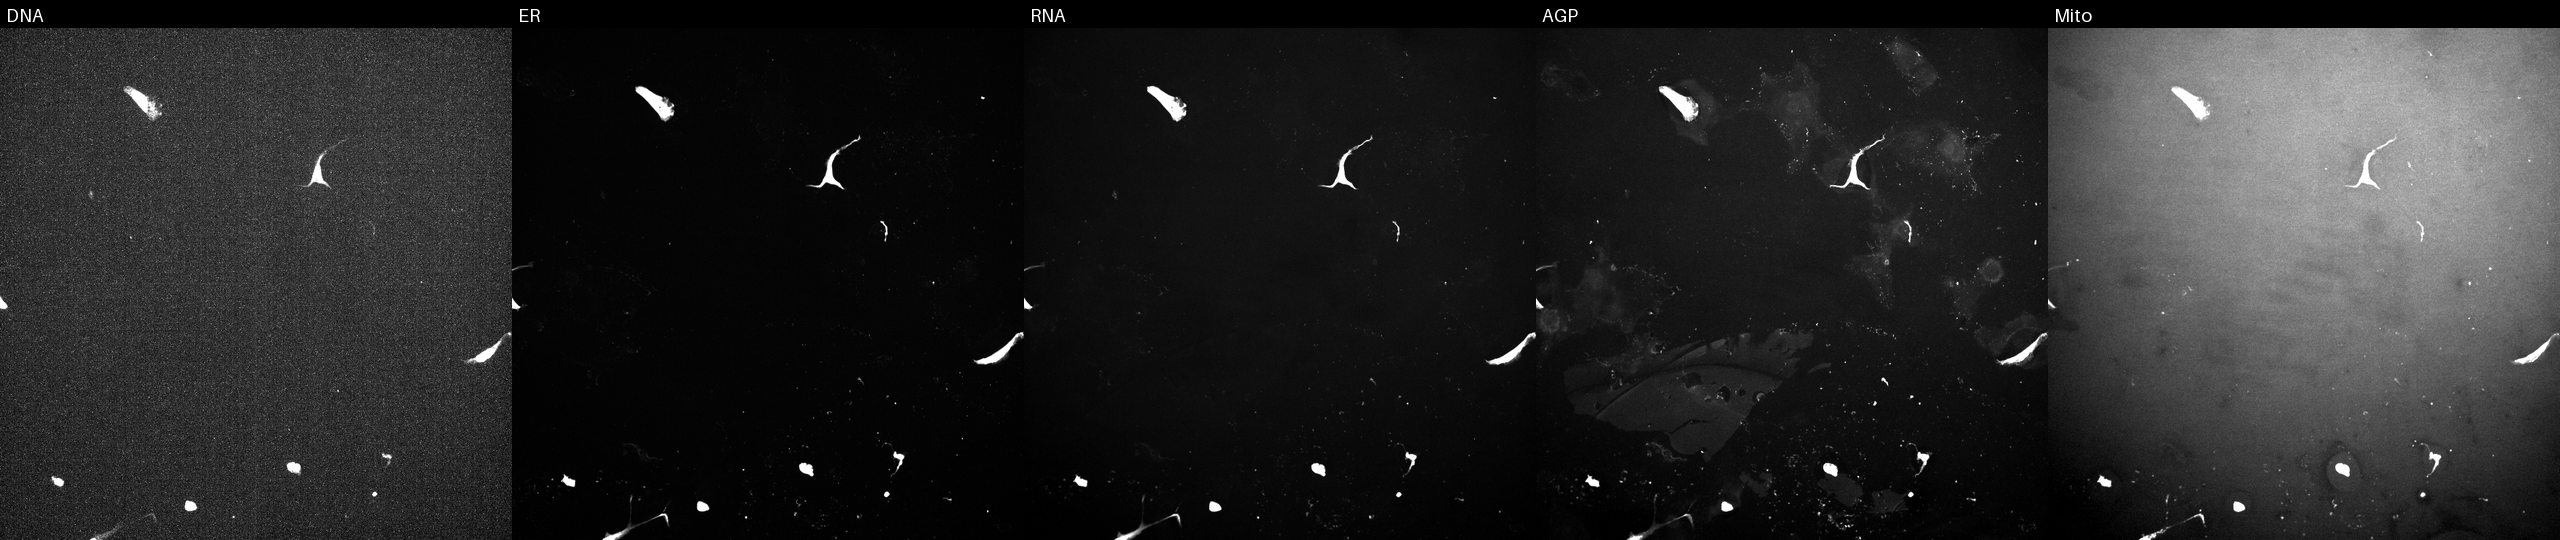
This image strip shows the five Cell Painting channels for a single field of U2OS cells treated with a small-molecule compound (InChIKey VXBAJLGYBMTJCY-UHFFFAOYSA-N). Channels (left→right): DNA, ER, RNA, AGP, and Mito.